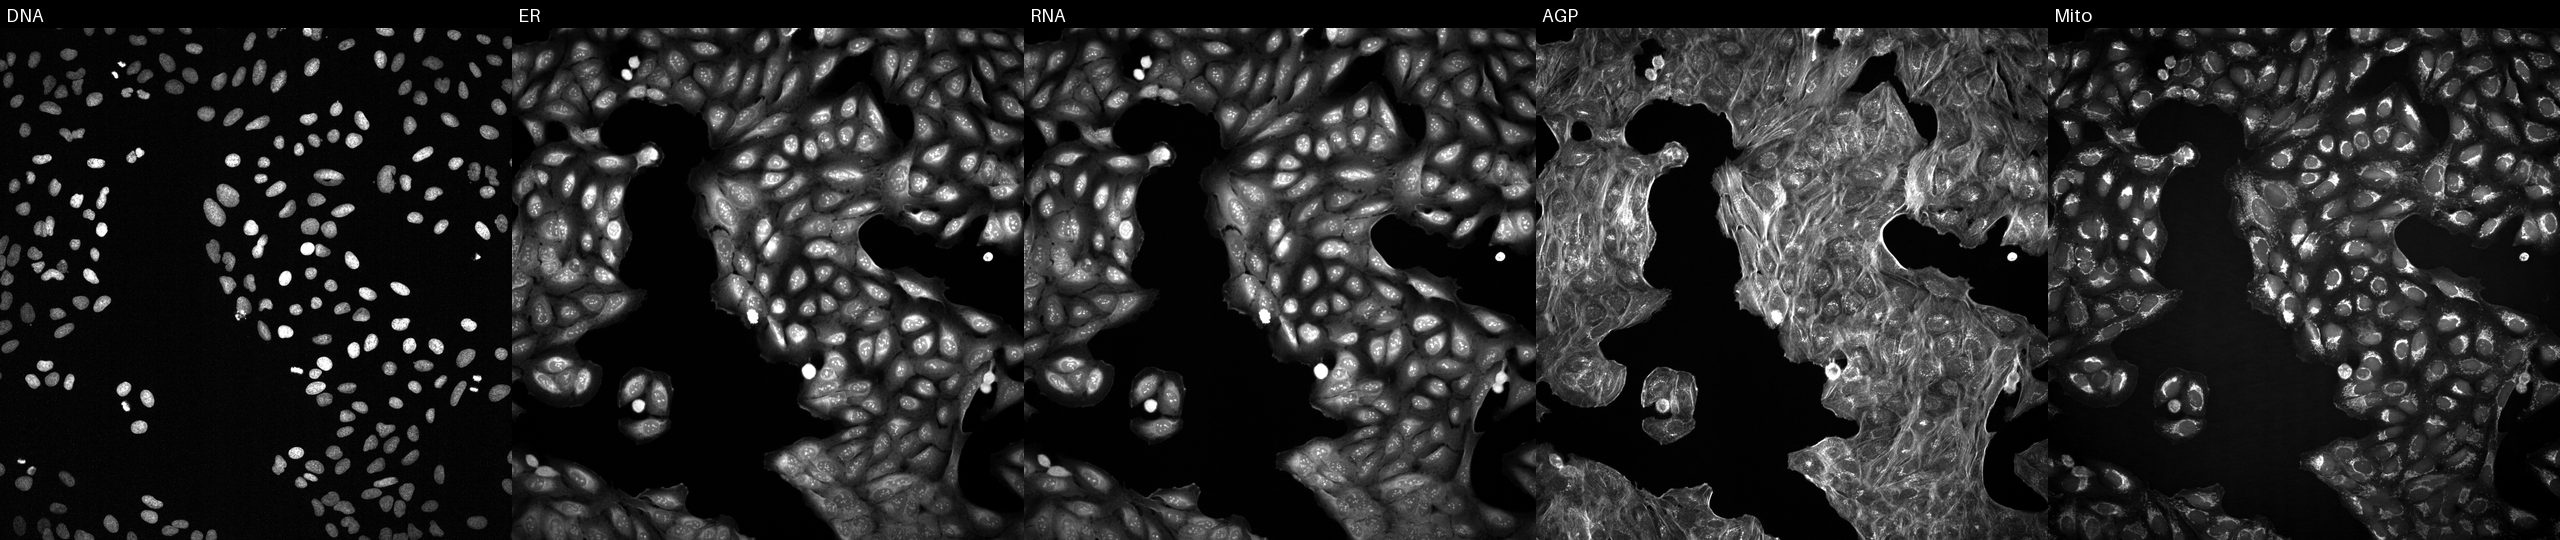
Channels (left→right): DNA, ER, RNA, AGP, and Mito. U2OS osteosarcoma cells treated with DMSO vehicle only (negative control) (JUMP id JCP2022_033924). Cell Painting assay, JUMP-CP dataset.